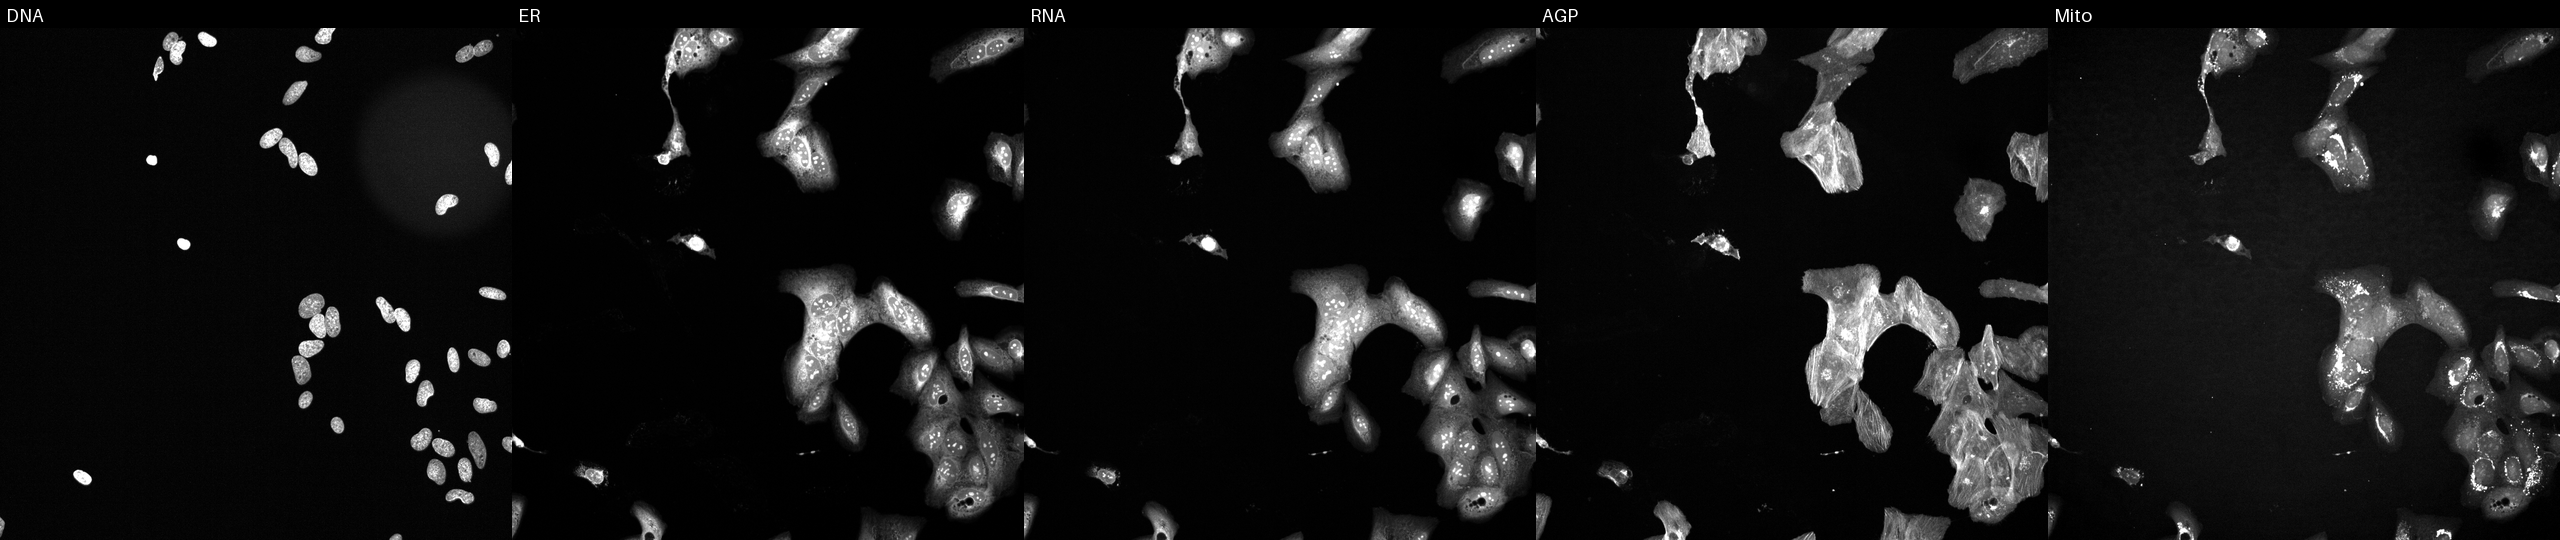
Five-channel Cell Painting image of U2OS cells perturbed with a small-molecule compound. From left to right: DNA (nuclei); ER (endoplasmic reticulum); RNA (nucleoli and cytoplasmic RNA); AGP (actin cytoskeleton, Golgi, and plasma membrane); Mito (mitochondria).